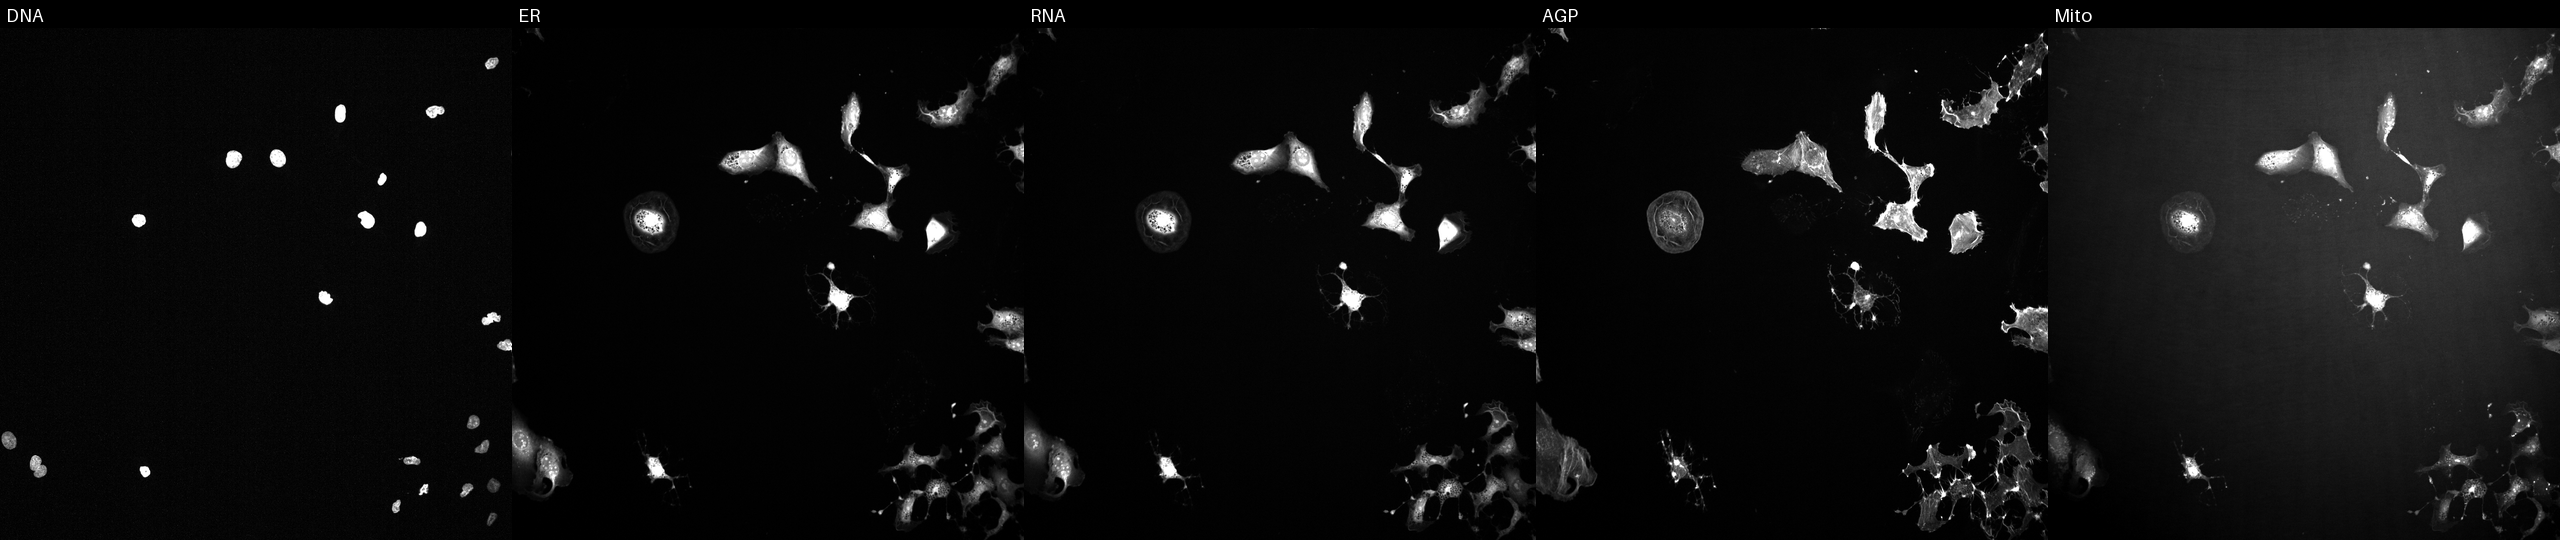
U2OS cells, Cell Painting assay, perturbed with a small-molecule compound. From left to right: DNA (nuclei); ER (endoplasmic reticulum); RNA (nucleoli and cytoplasmic RNA); AGP (actin cytoskeleton, Golgi, and plasma membrane); Mito (mitochondria). Each panel is percentile-stretched 16-bit fluorescence. Source 2, plate 1053597936, well B01.